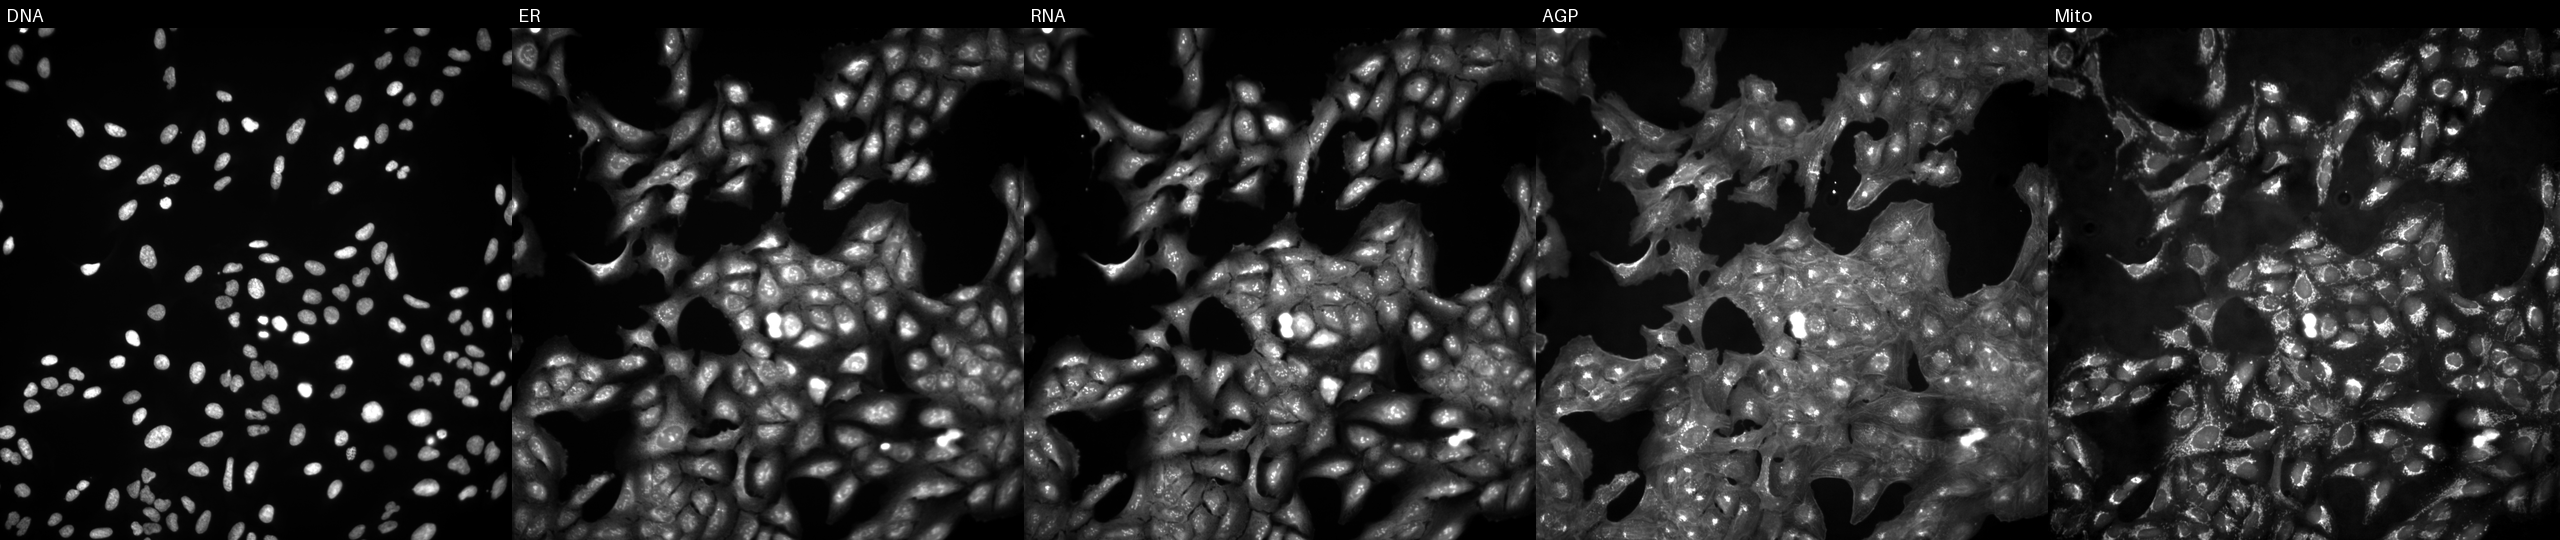
U2OS cells, Cell Painting assay, untreated (empty-well control) (JUMP id JCP2022_999999). The five panels, left to right, show DNA, ER, RNA, AGP, and Mito. Each panel is percentile-stretched 16-bit fluorescence. Source 4, plate BR00123946, well N18.